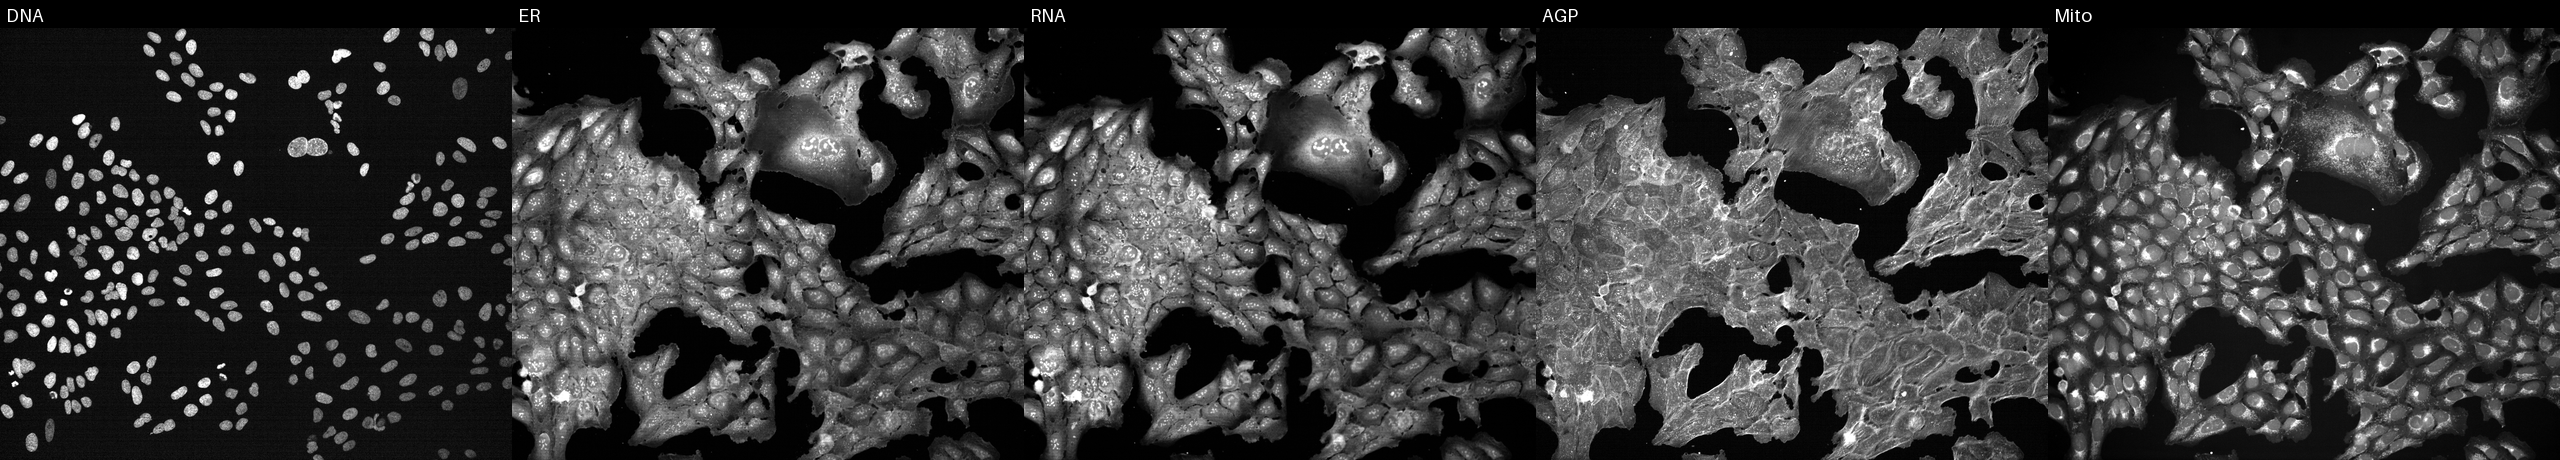
Five-channel Cell Painting image of U2OS cells treated with DMSO vehicle only (negative control). The five panels, left to right, show DNA (nuclei); ER (endoplasmic reticulum); RNA (nucleoli and cytoplasmic RNA); AGP (actin cytoskeleton, Golgi, and plasma membrane); Mito (mitochondria).